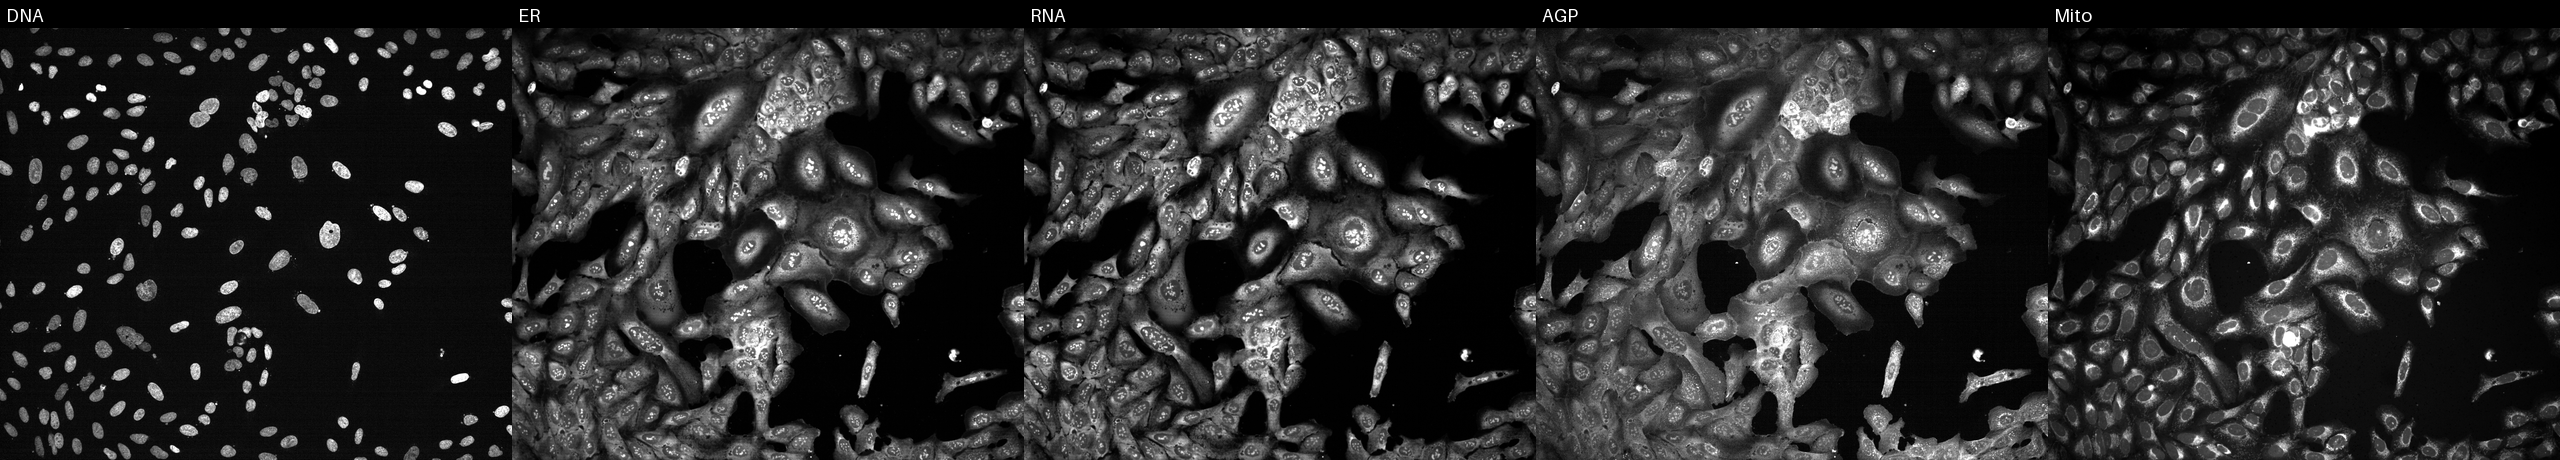
U2OS cells, Cell Painting assay, CRISPR-edited to disrupt SLC25A5. Panels show, left to right, Hoechst 33342, concanavalin A, SYTO 14, phalloidin and WGA, MitoTracker. Each panel is percentile-stretched 16-bit fluorescence. Source 13, plate CP-CC9-R4-03, well N07.